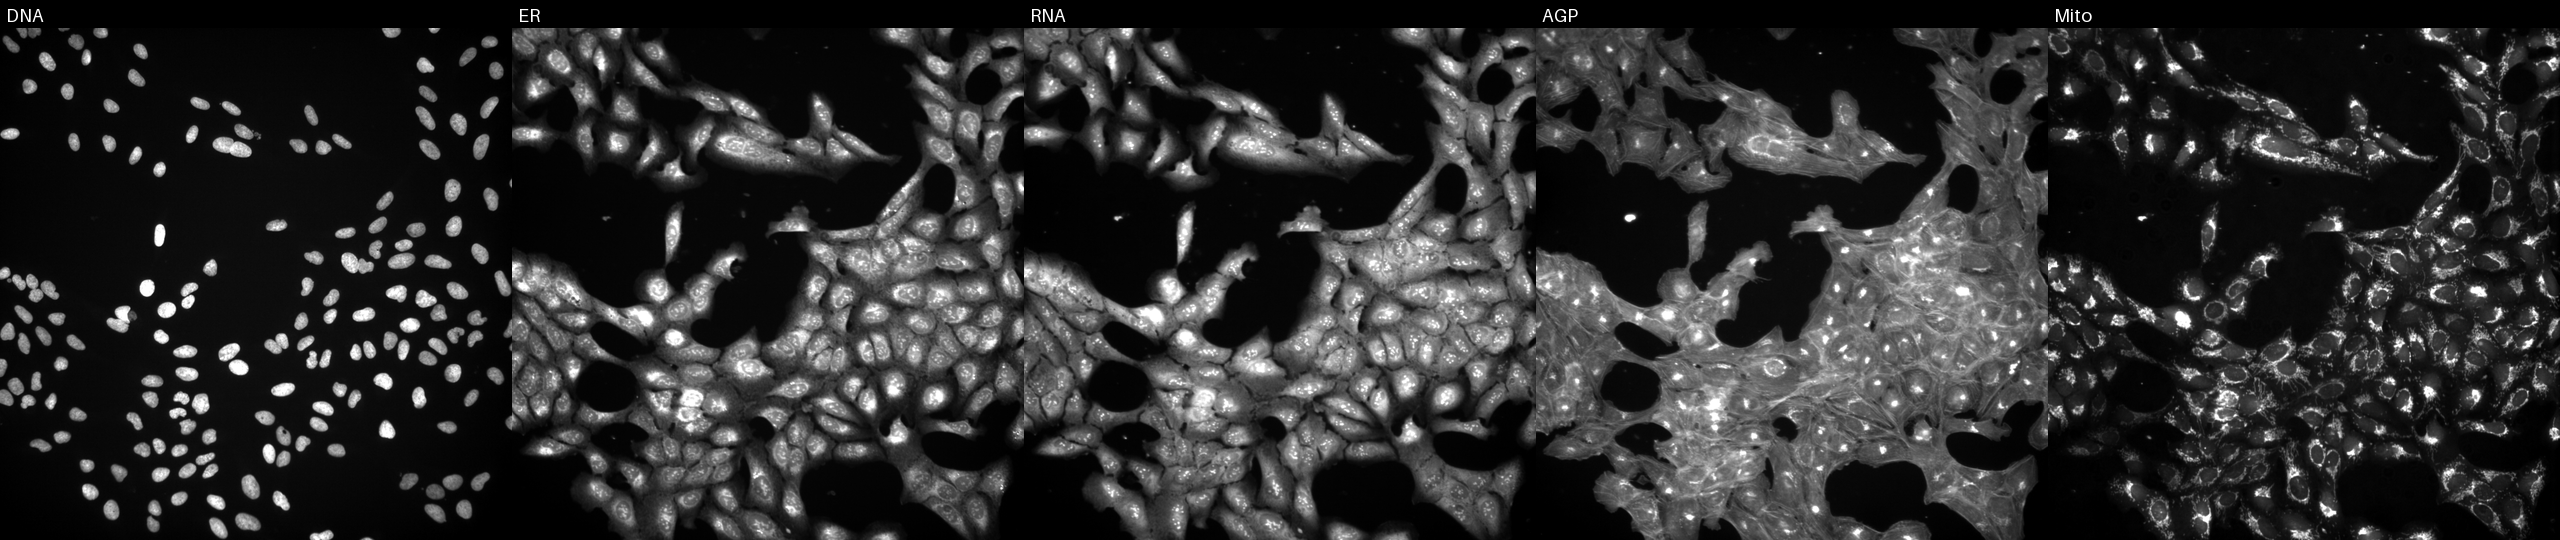
JUMP Cell Painting — COMPOUND plate. U2OS cells perturbed with a small-molecule compound (InChIKey DRXCKFKJCBLSLA-UHFFFAOYSA-N) (JUMP id JCP2022_017821). The five panels, left to right, show Hoechst 33342, concanavalin A, SYTO 14, phalloidin and WGA, MitoTracker. Source 3, plate BR5867b3, well E16.